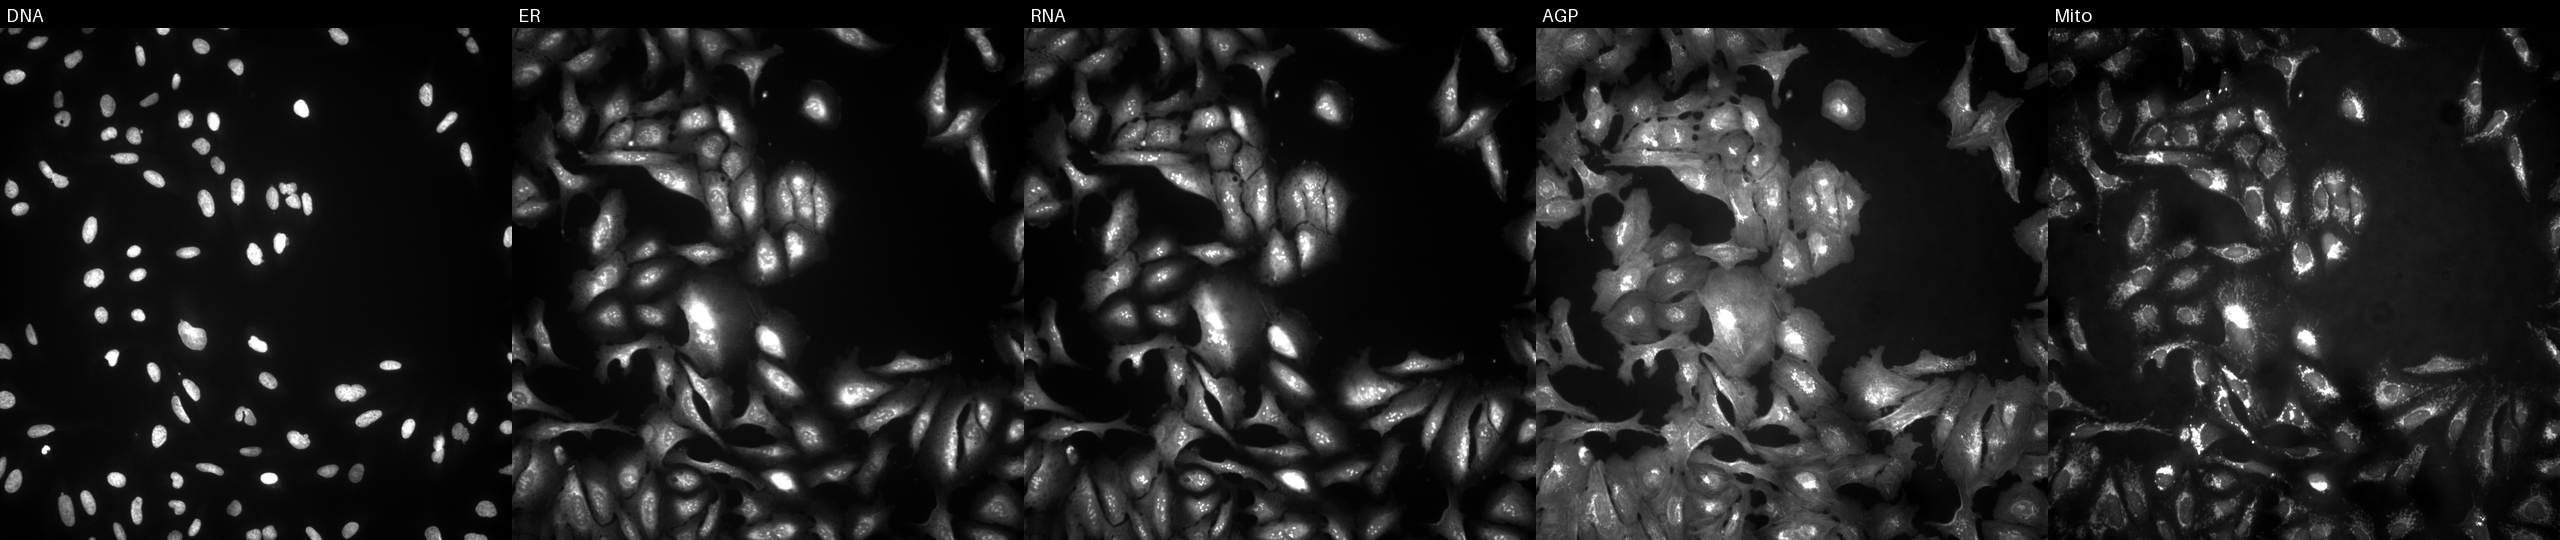
High-content fluorescence microscopy (Cell Painting). Cell line: U2OS. Perturbation: transduced with an ORF construct for ZNF223 (JUMP id JCP2022_906710). Channels (left→right): Hoechst 33342, concanavalin A, SYTO 14, phalloidin and WGA, MitoTracker.